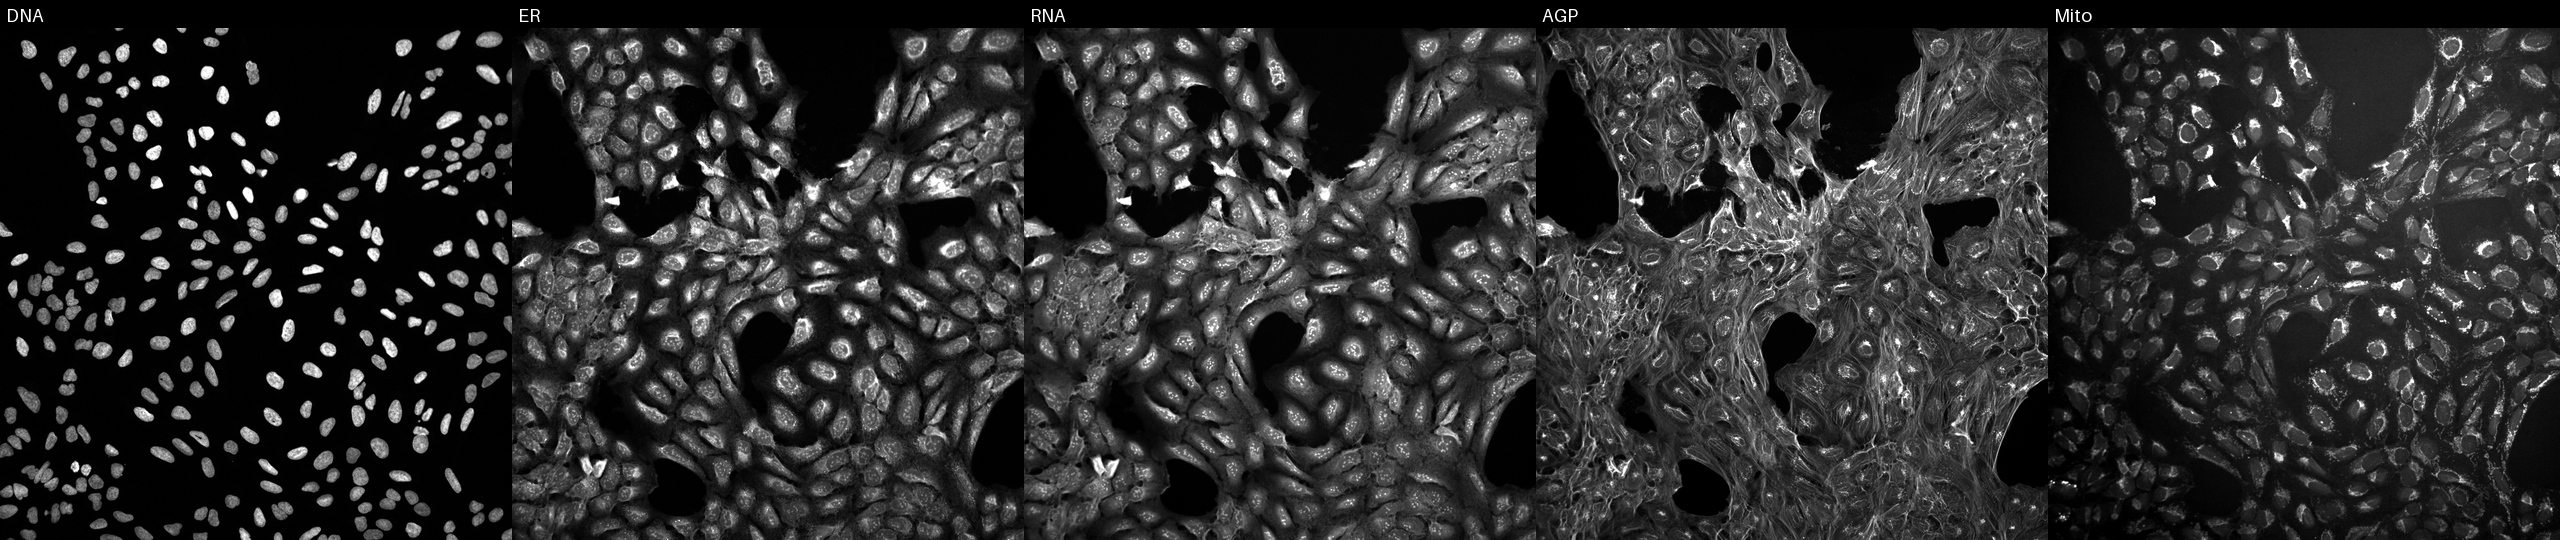
JUMP Cell Painting — COMPOUND plate. U2OS cells exposed to a small-molecule compound (InChIKey MVWOOGPQCLCUFV-UHFFFAOYSA-N). From left to right: Hoechst 33342, concanavalin A, SYTO 14, phalloidin and WGA, MitoTracker.